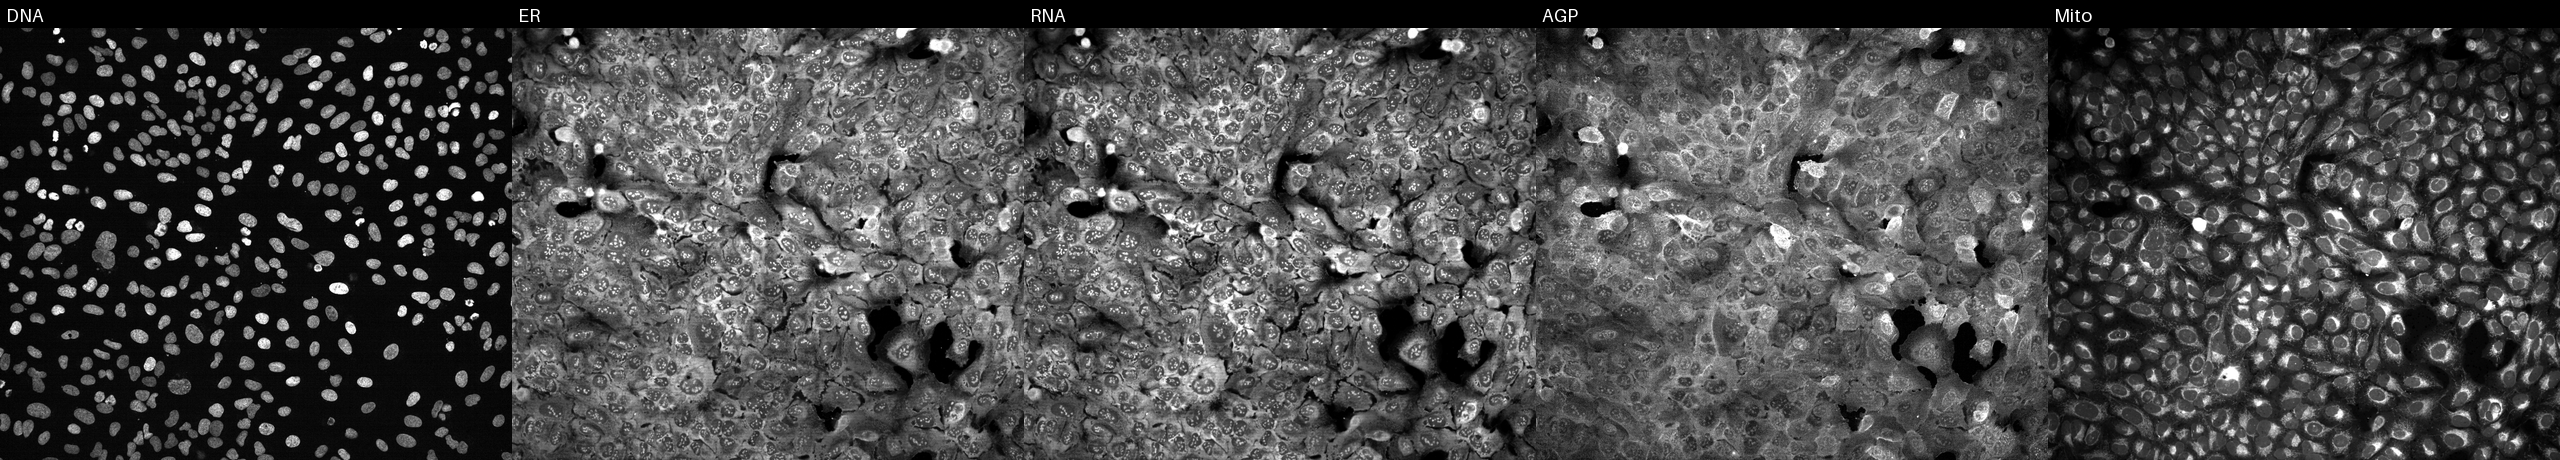
JUMP Cell Painting — CRISPR plate. U2OS cells following CRISPR knockout of PLTP. Panels show, left to right, DNA (nuclei); ER (endoplasmic reticulum); RNA (nucleoli and cytoplasmic RNA); AGP (actin cytoskeleton, Golgi, and plasma membrane); Mito (mitochondria).